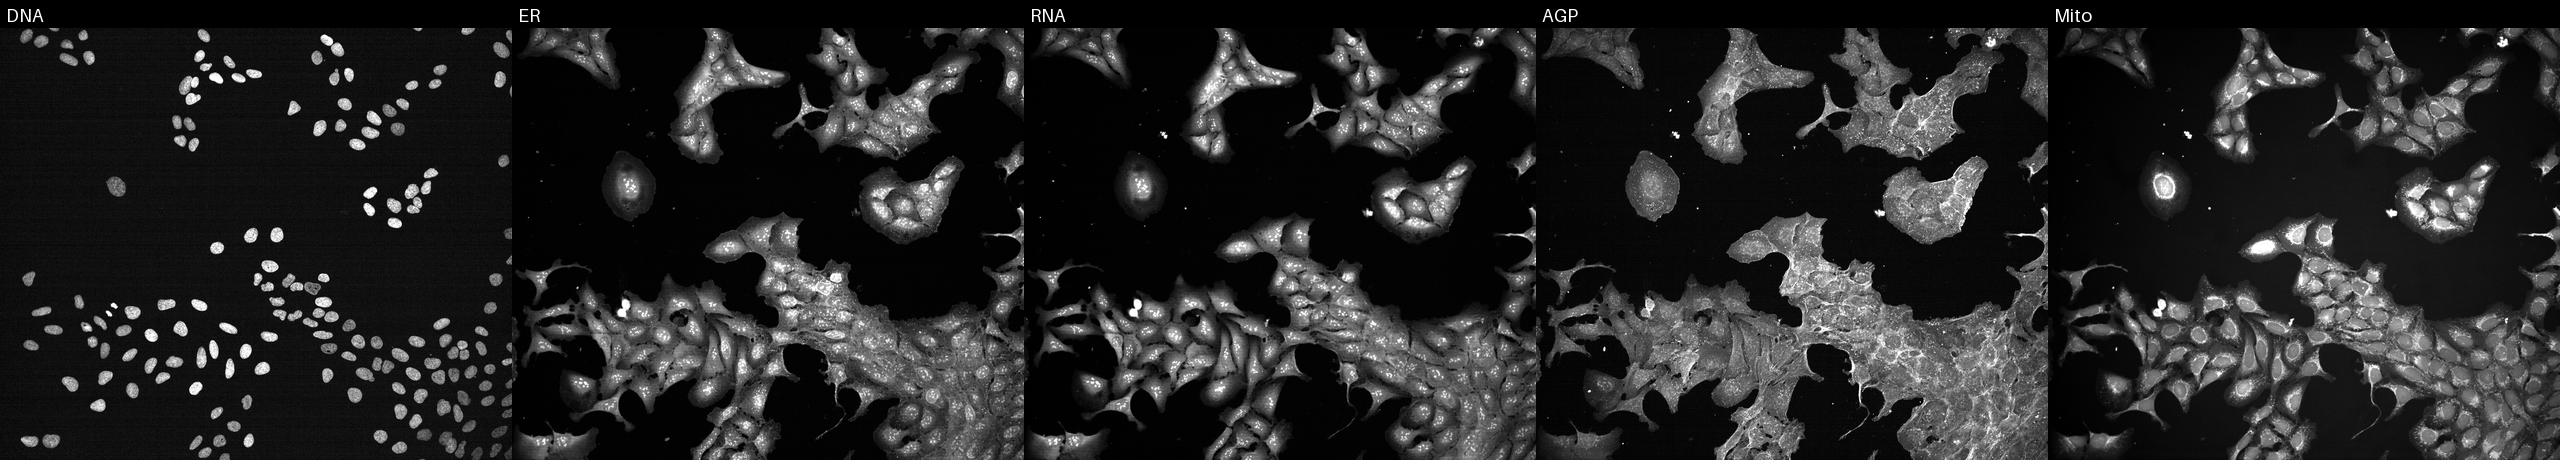
Five-channel Cell Painting image of U2OS cells exposed to a small-molecule compound (InChIKey HFNKQEVNSGCOJV-UHFFFAOYSA-N). Channels (left→right): DNA (nuclei); ER (endoplasmic reticulum); RNA (nucleoli and cytoplasmic RNA); AGP (actin cytoskeleton, Golgi, and plasma membrane); Mito (mitochondria).